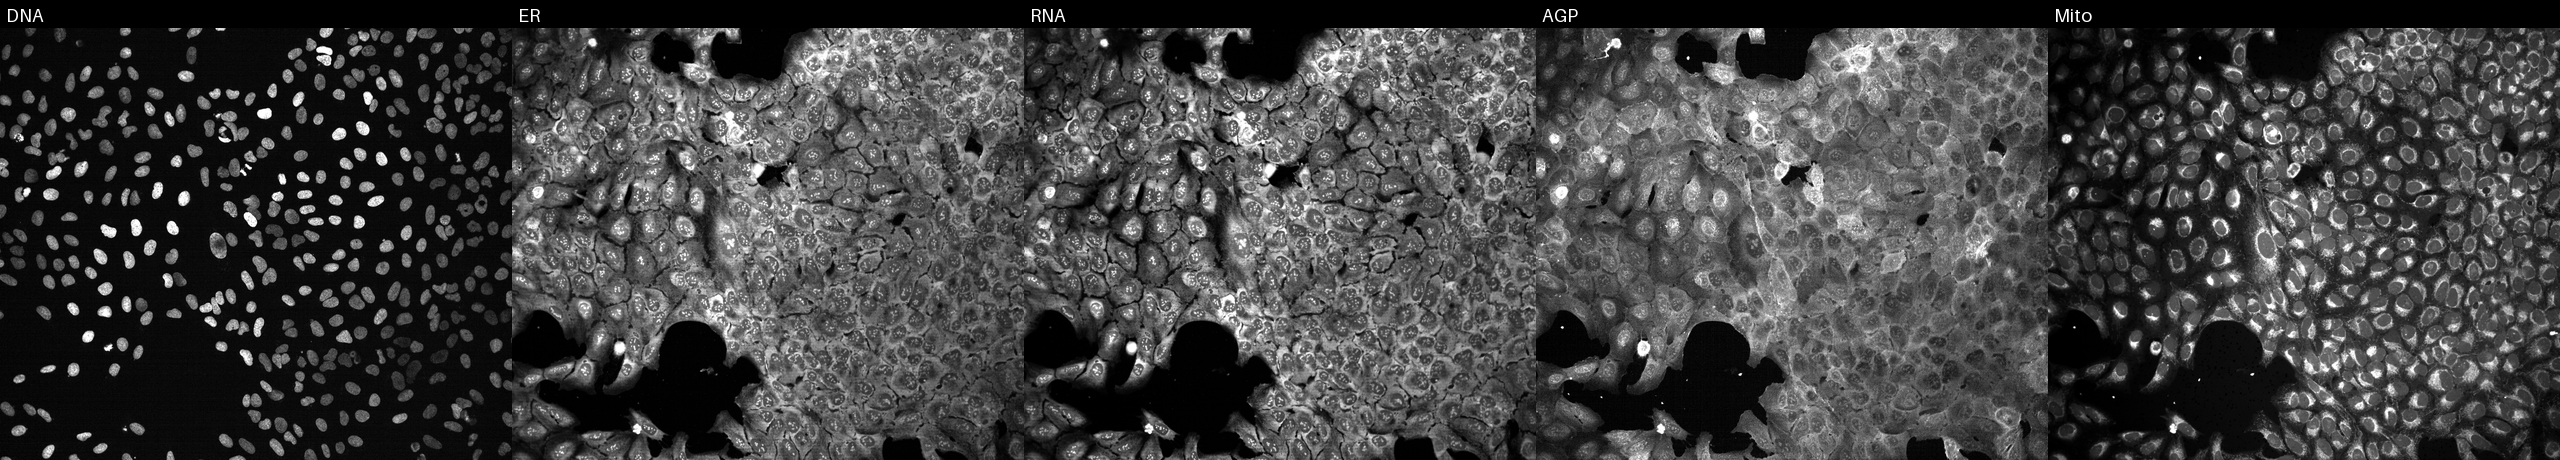
High-content fluorescence microscopy (Cell Painting). Cell line: U2OS. Perturbation: CRISPR-edited to disrupt PDE4C. From left to right: DNA (nuclei); ER (endoplasmic reticulum); RNA (nucleoli and cytoplasmic RNA); AGP (actin cytoskeleton, Golgi, and plasma membrane); Mito (mitochondria).